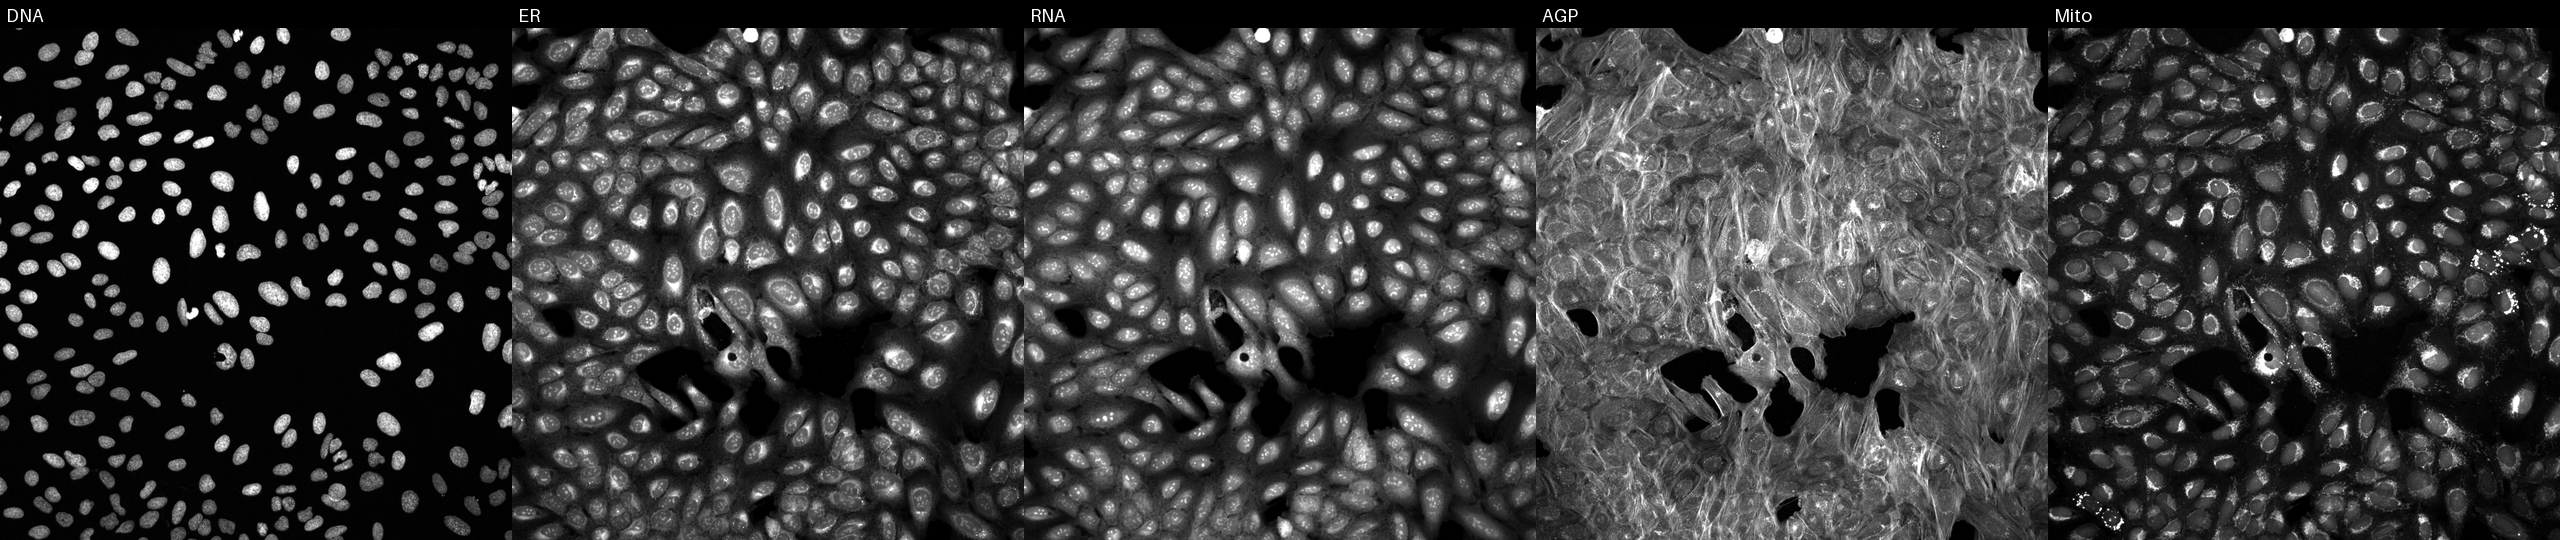
U2OS cells, Cell Painting assay, treated with DMSO vehicle only (negative control). Panels show, left to right, DNA (nuclei); ER (endoplasmic reticulum); RNA (nucleoli and cytoplasmic RNA); AGP (actin cytoskeleton, Golgi, and plasma membrane); Mito (mitochondria). Each panel is percentile-stretched 16-bit fluorescence.